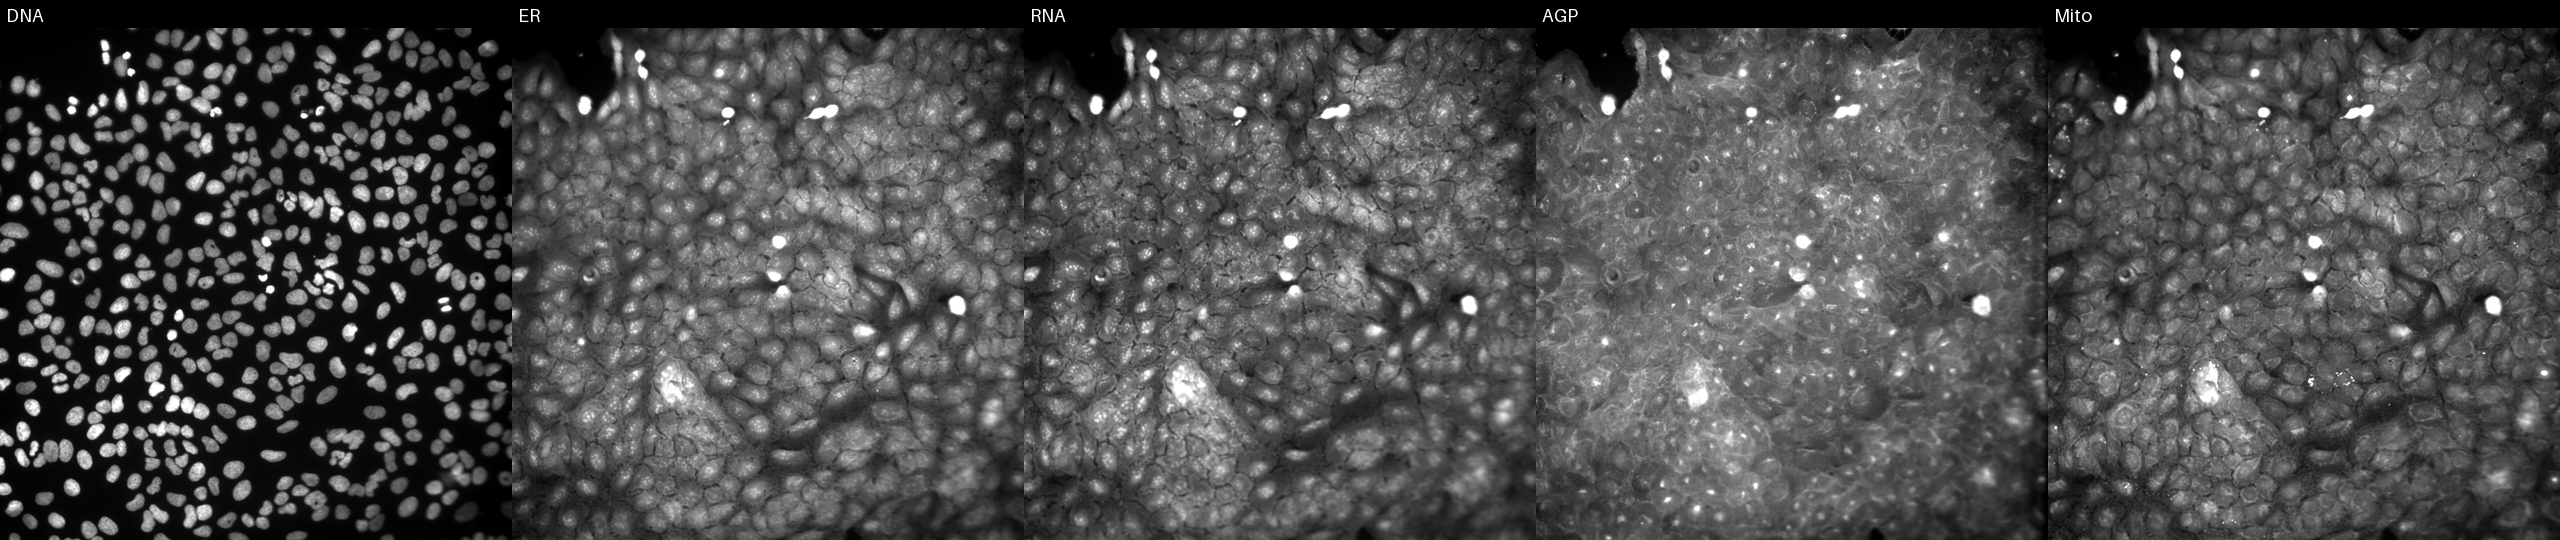
Five-channel Cell Painting image of U2OS cells treated with a small-molecule compound (InChIKey AEKPRUXMCRHOKR-UHFFFAOYSA-N). Panels show, left to right, DNA (nuclei); ER (endoplasmic reticulum); RNA (nucleoli and cytoplasmic RNA); AGP (actin cytoskeleton, Golgi, and plasma membrane); Mito (mitochondria).